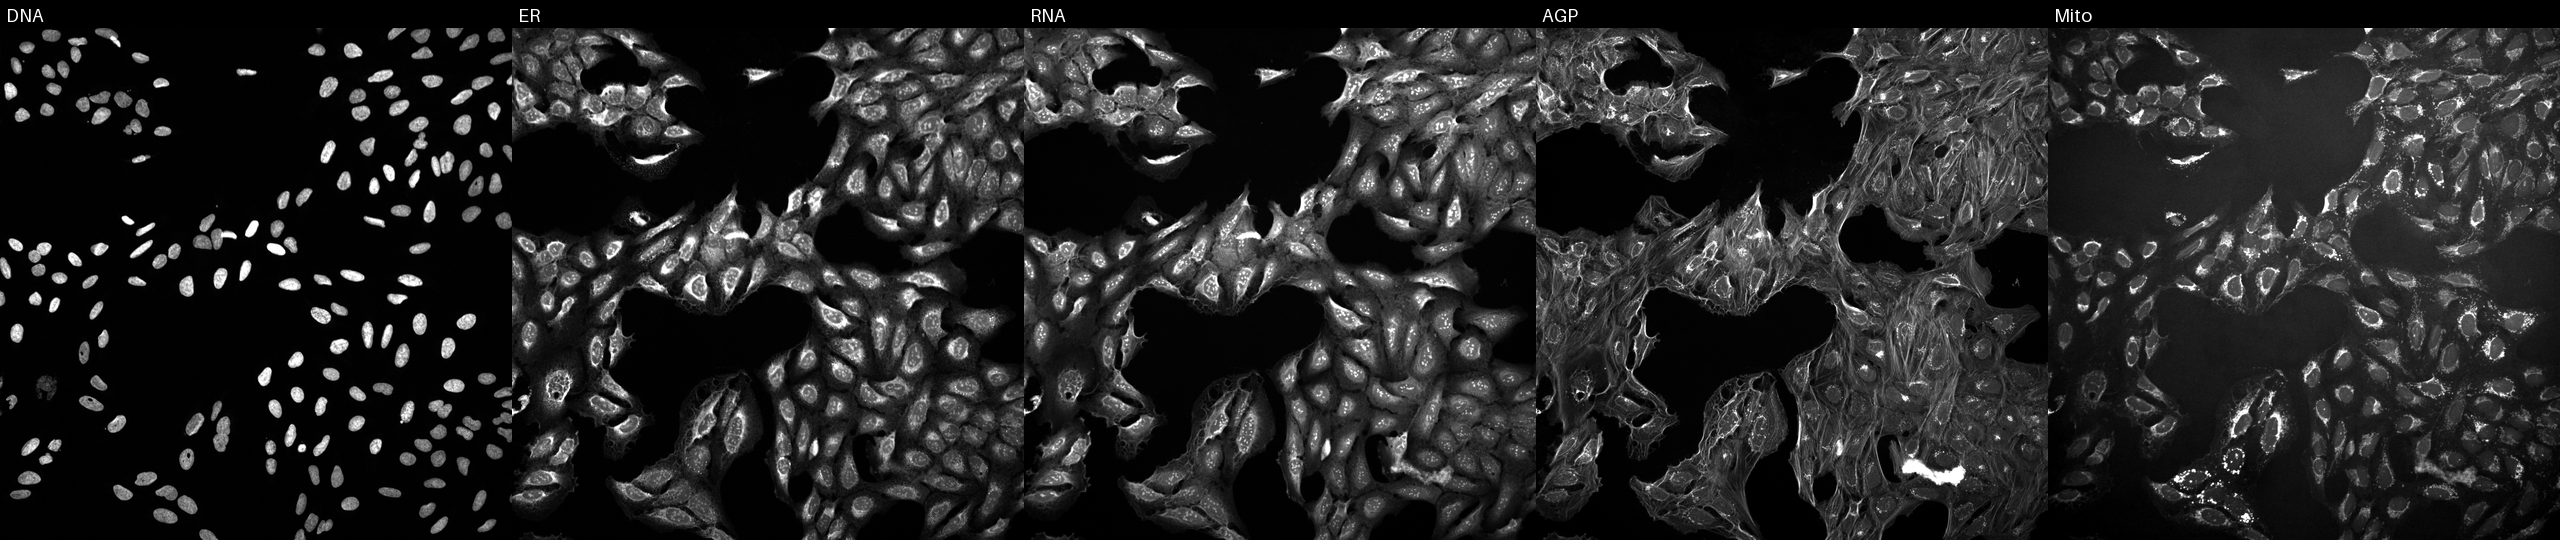
This image strip shows the five Cell Painting channels for a single field of U2OS cells exposed to DMSO alone as a negative control. Channels (left→right): DNA, ER, RNA, AGP, and Mito.